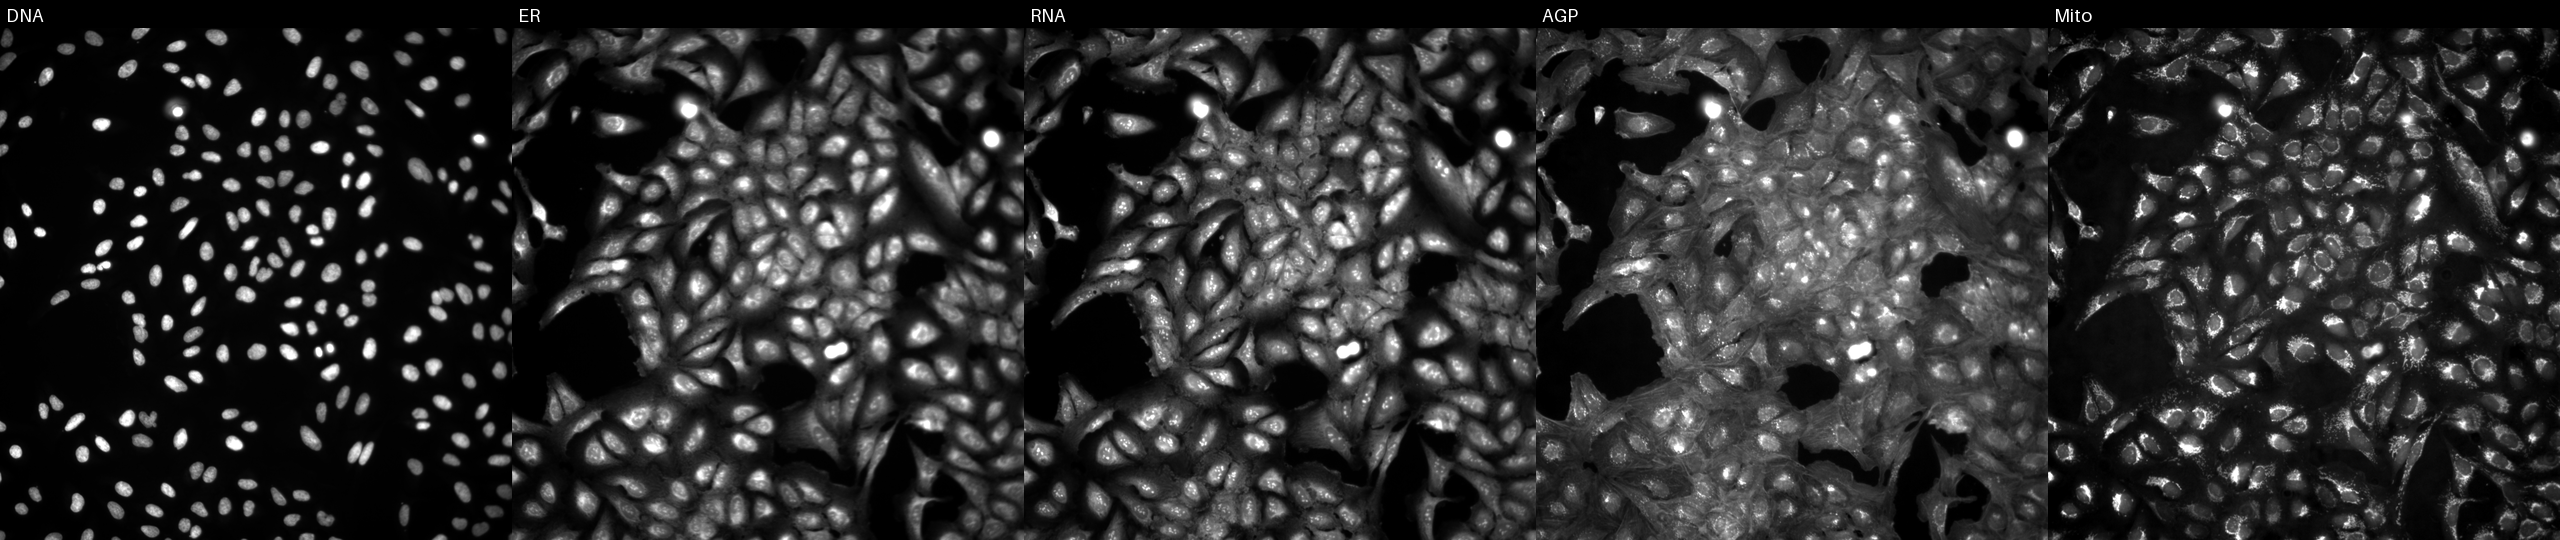
U2OS cells, Cell Painting assay, in an empty control well (no perturbation). The five panels, left to right, show DNA, ER, RNA, AGP, and Mito. Each panel is percentile-stretched 16-bit fluorescence. Source 4, plate BR00124793, well G21.